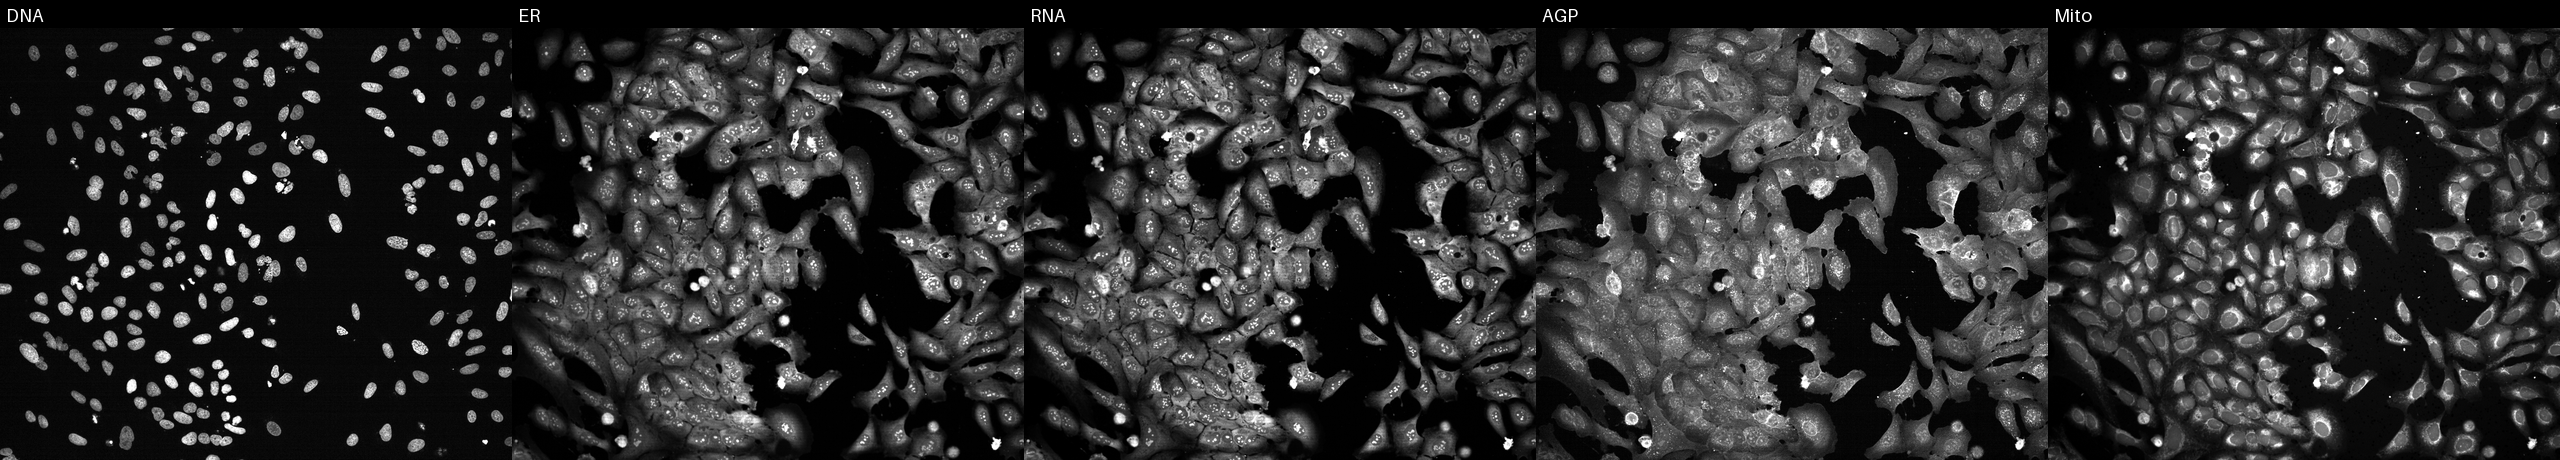
JUMP Cell Painting — CRISPR plate. U2OS cells CRISPR-edited to disrupt MEPCE (JUMP id JCP2022_804130). The five panels, left to right, show DNA, ER, RNA, AGP, and Mito. Source 13, plate CP-CC9-R5-01, well C19.